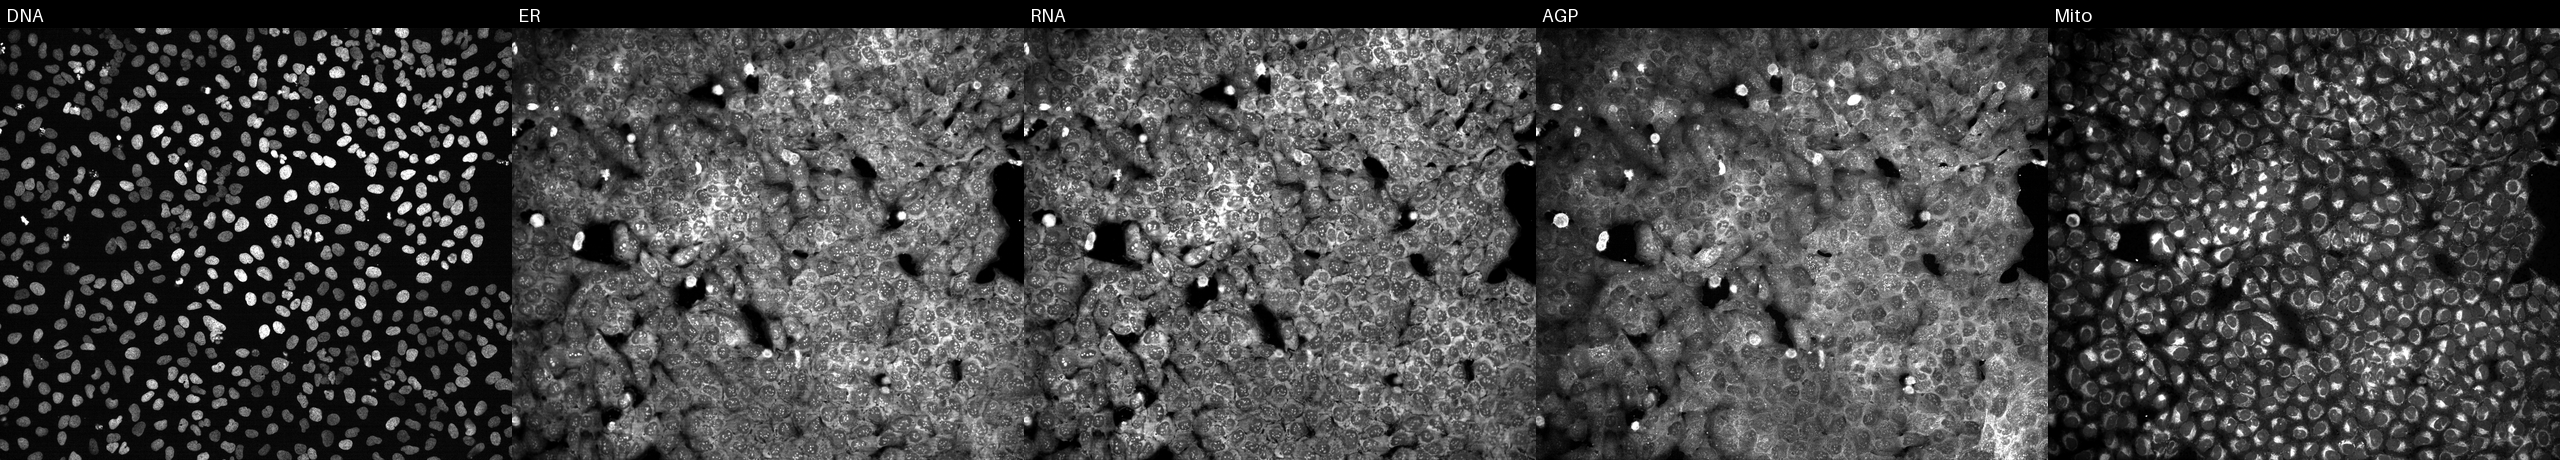
Channels (left→right): DNA (nuclei); ER (endoplasmic reticulum); RNA (nucleoli and cytoplasmic RNA); AGP (actin cytoskeleton, Golgi, and plasma membrane); Mito (mitochondria). U2OS osteosarcoma cells exposed to the positive-control compound NVS-PAK1-1. Cell Painting assay, JUMP-CP dataset.